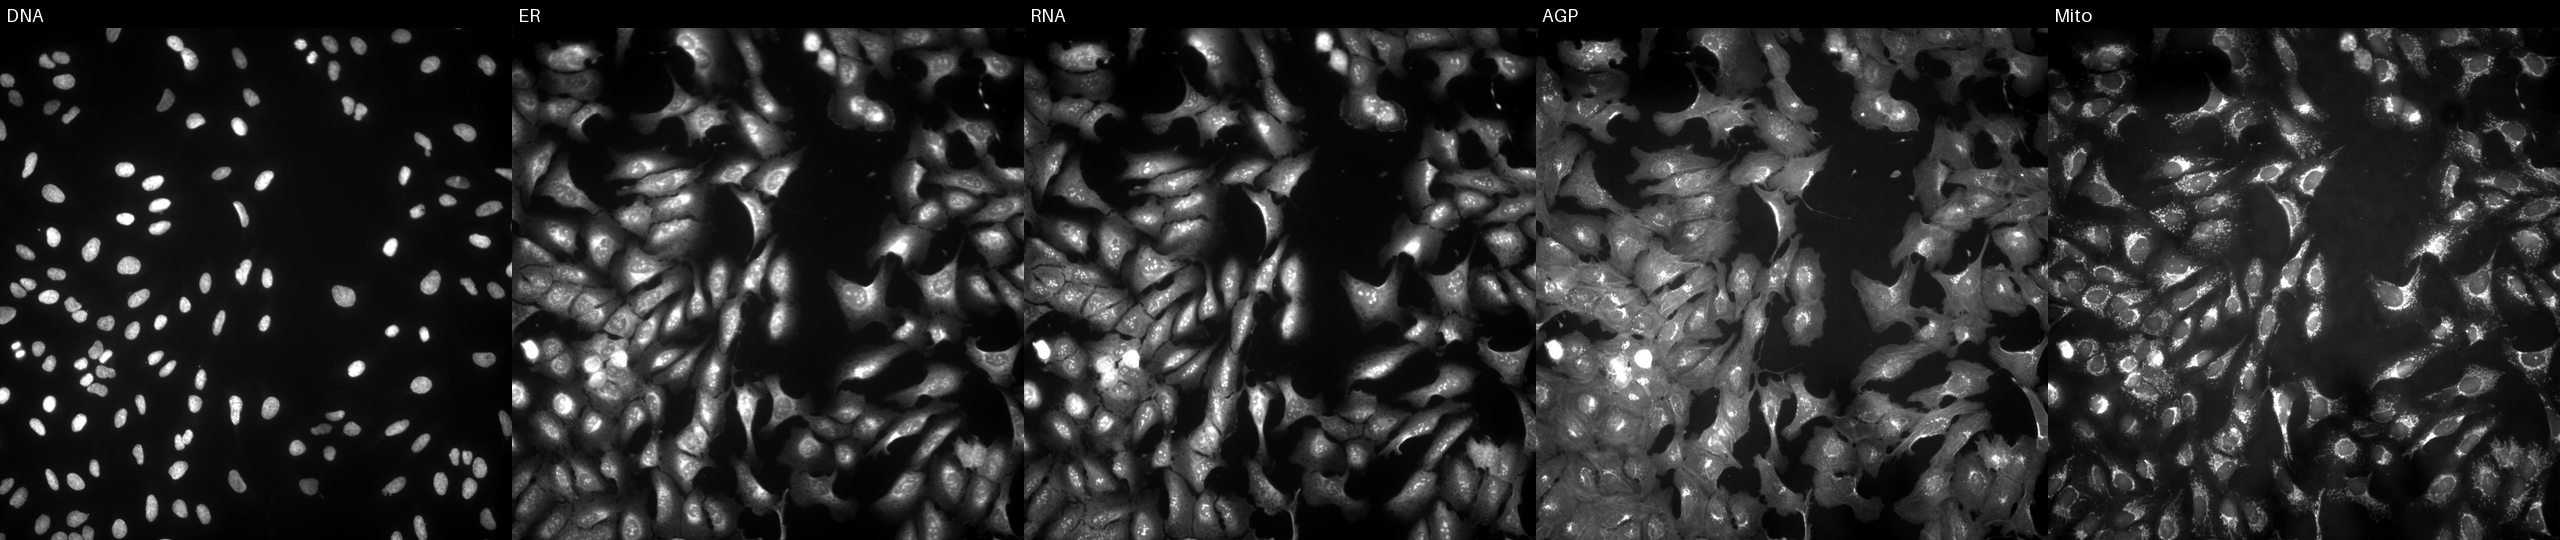
This image strip shows the five Cell Painting channels for a single field of U2OS cells with IGHG1 overexpressed (ORF) (JUMP id JCP2022_914463). The five panels, left to right, show Hoechst 33342, concanavalin A, SYTO 14, phalloidin and WGA, MitoTracker.